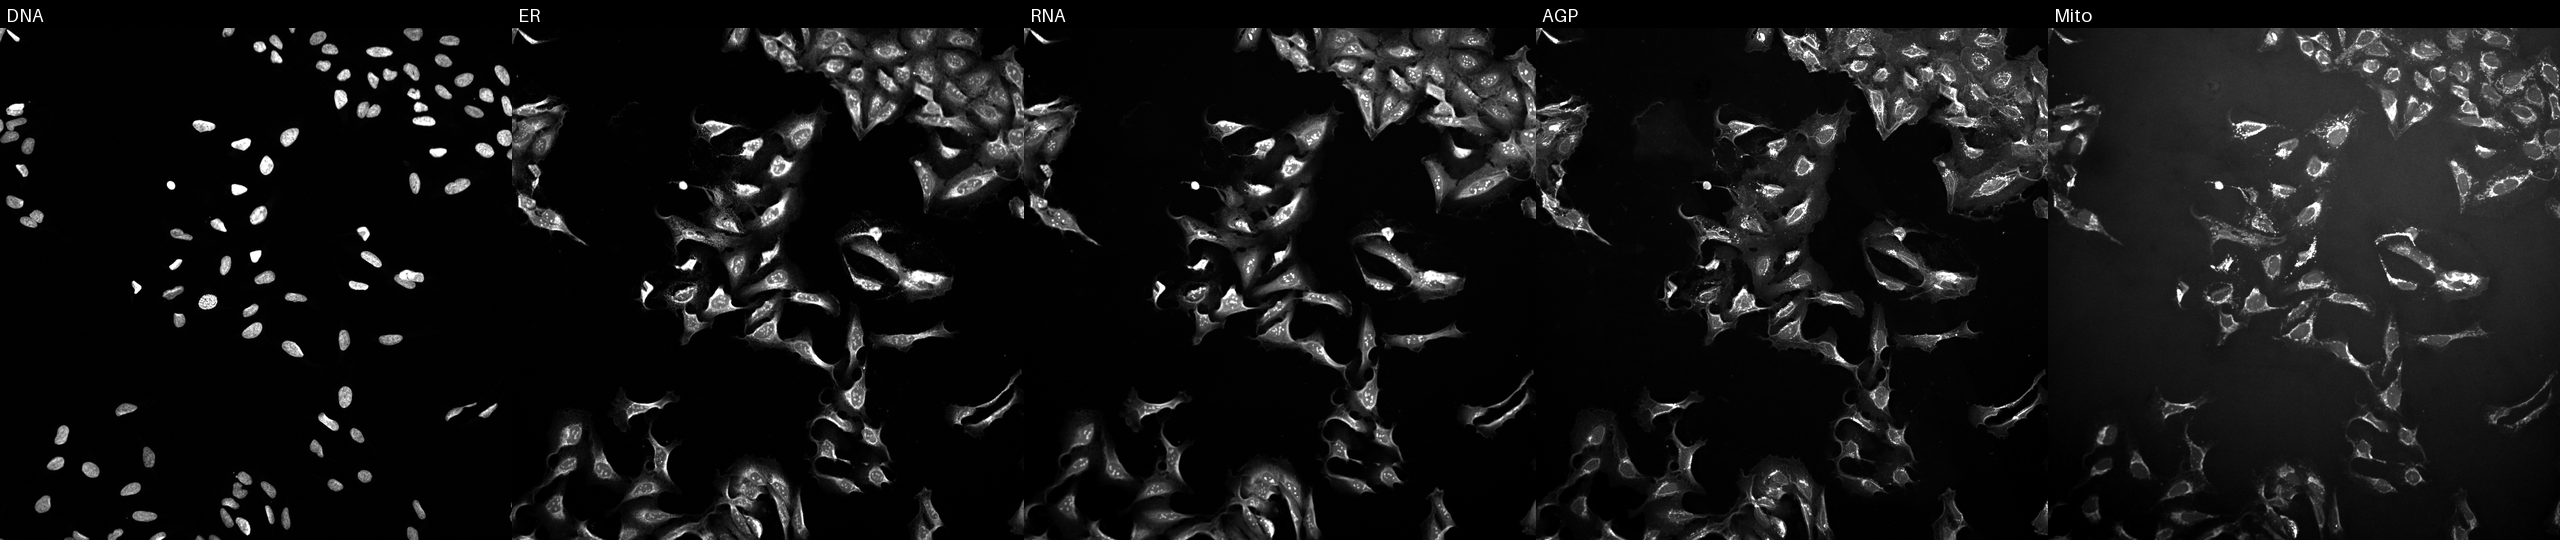
High-content fluorescence microscopy (Cell Painting). Cell line: U2OS. Perturbation: exposed to a small-molecule compound (InChIKey IIQUYGWWHIHOCF-UHFFFAOYSA-N) (JUMP id JCP2022_035296). Channels (left→right): Hoechst 33342, concanavalin A, SYTO 14, phalloidin and WGA, MitoTracker.